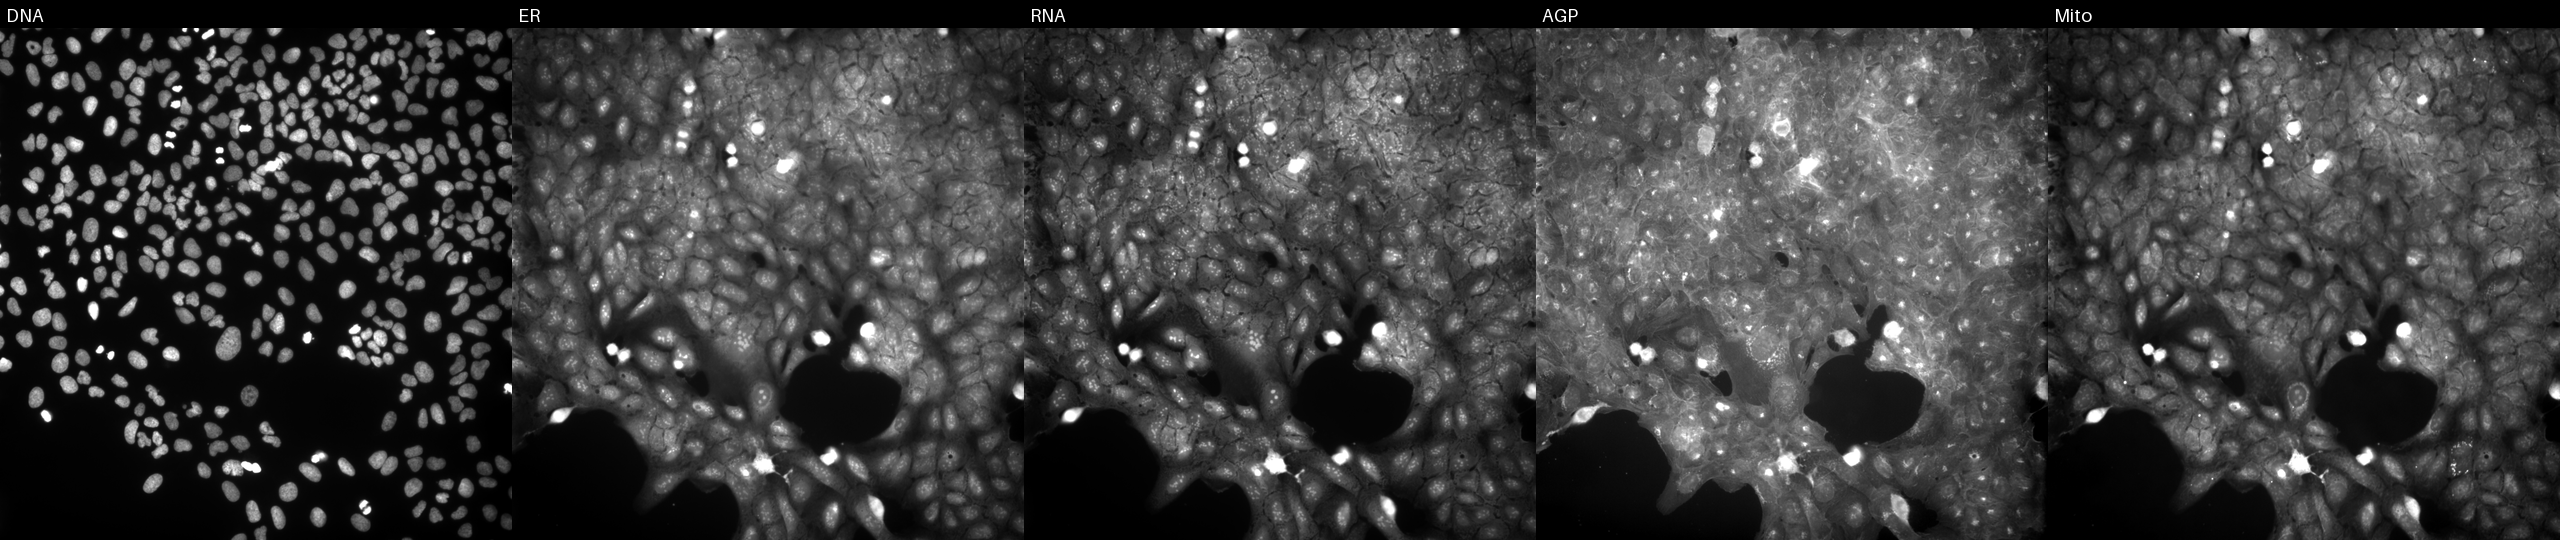
JUMP Cell Painting — COMPOUND plate. U2OS cells perturbed with a small-molecule compound (InChIKey SXHHQYKEDCRGGT-UHFFFAOYSA-N) [SMILES: O=c1oc2ccccc2cc1-c1csc(=NN=C2CCCC2)[nH]1]. The five panels, left to right, show DNA, ER, RNA, AGP, and Mito. Source 9, plate GR00003381, well O20.